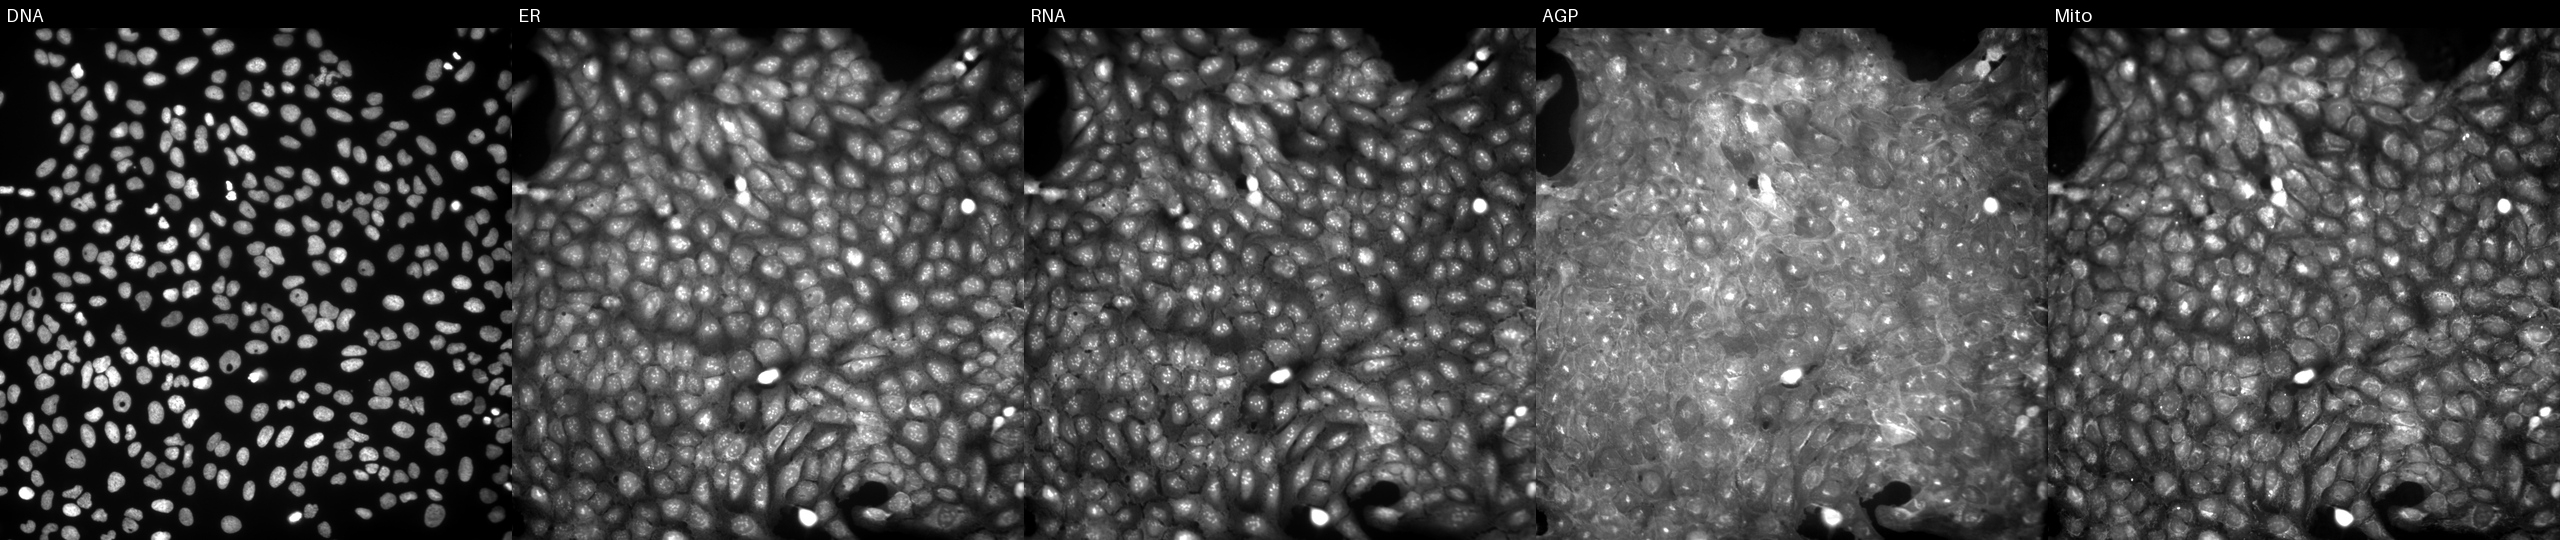
JUMP Cell Painting — COMPOUND plate. U2OS cells treated with a small-molecule compound (InChIKey WLBSULSOUGREFX-UHFFFAOYSA-N) [SMILES: O=C(c1c(Cl)cccc1Cl)N1CCN(c2ccc(F)cc2)CC1]. The five panels, left to right, show DNA, ER, RNA, AGP, and Mito. Source 9, plate GR00003382, well Y35.